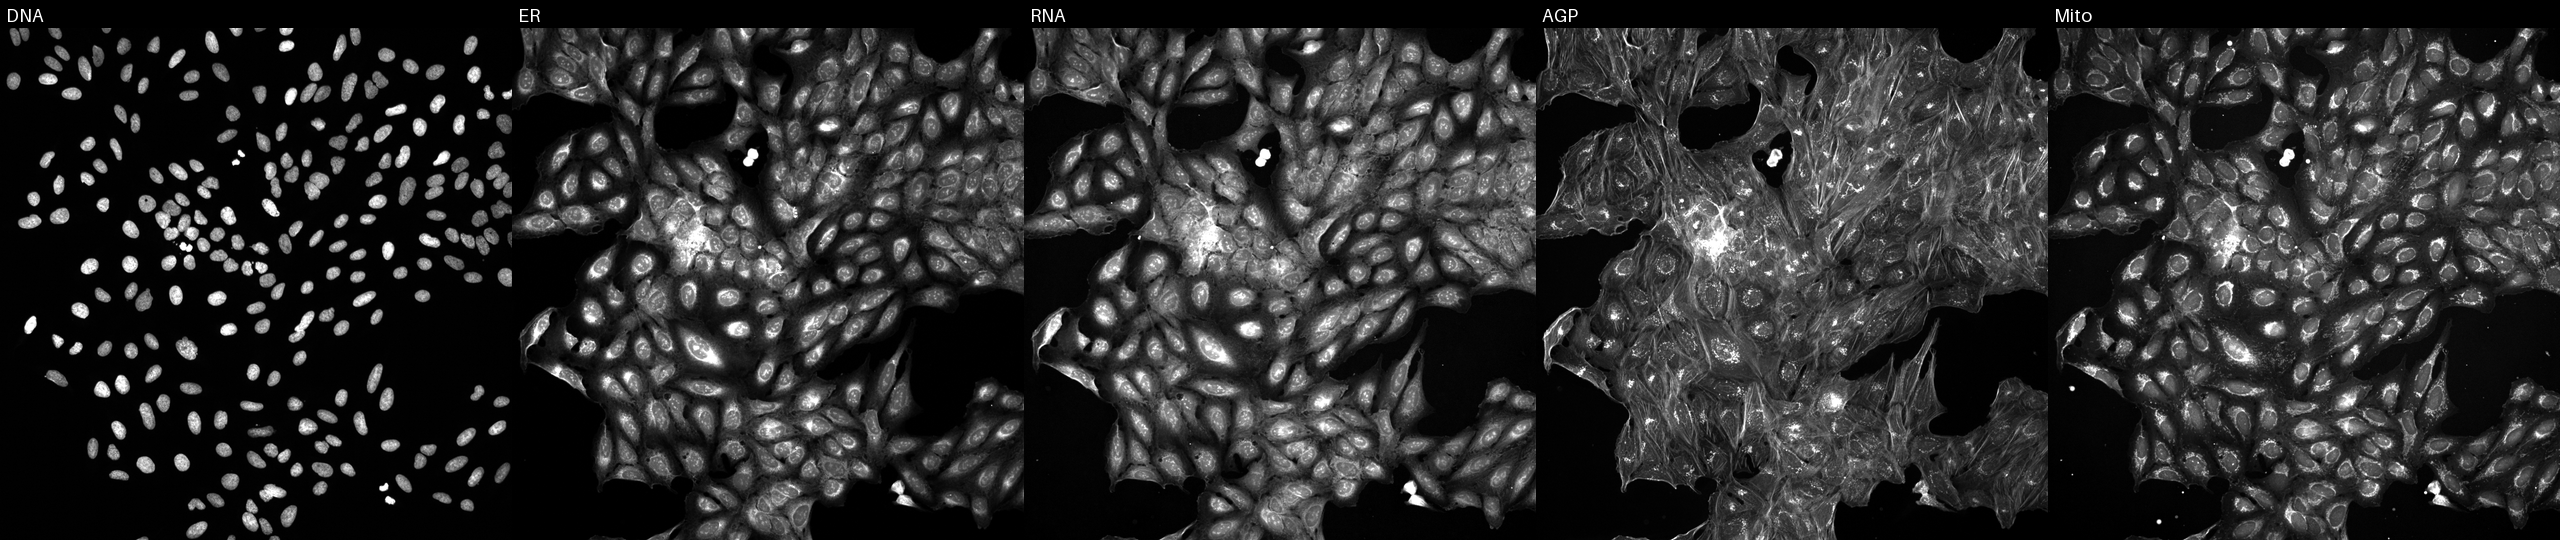
Five-channel Cell Painting image of U2OS cells exposed to a small-molecule compound [SMILES: CC1(C)OC2CC3C4CC=C5CC(=O)C=CC5(C)C4C(O)CC3(C)C2(C(=O)CO)O1]. The five panels, left to right, show Hoechst 33342, concanavalin A, SYTO 14, phalloidin and WGA, MitoTracker. Source 5, plate ACPJUM032, well G05.